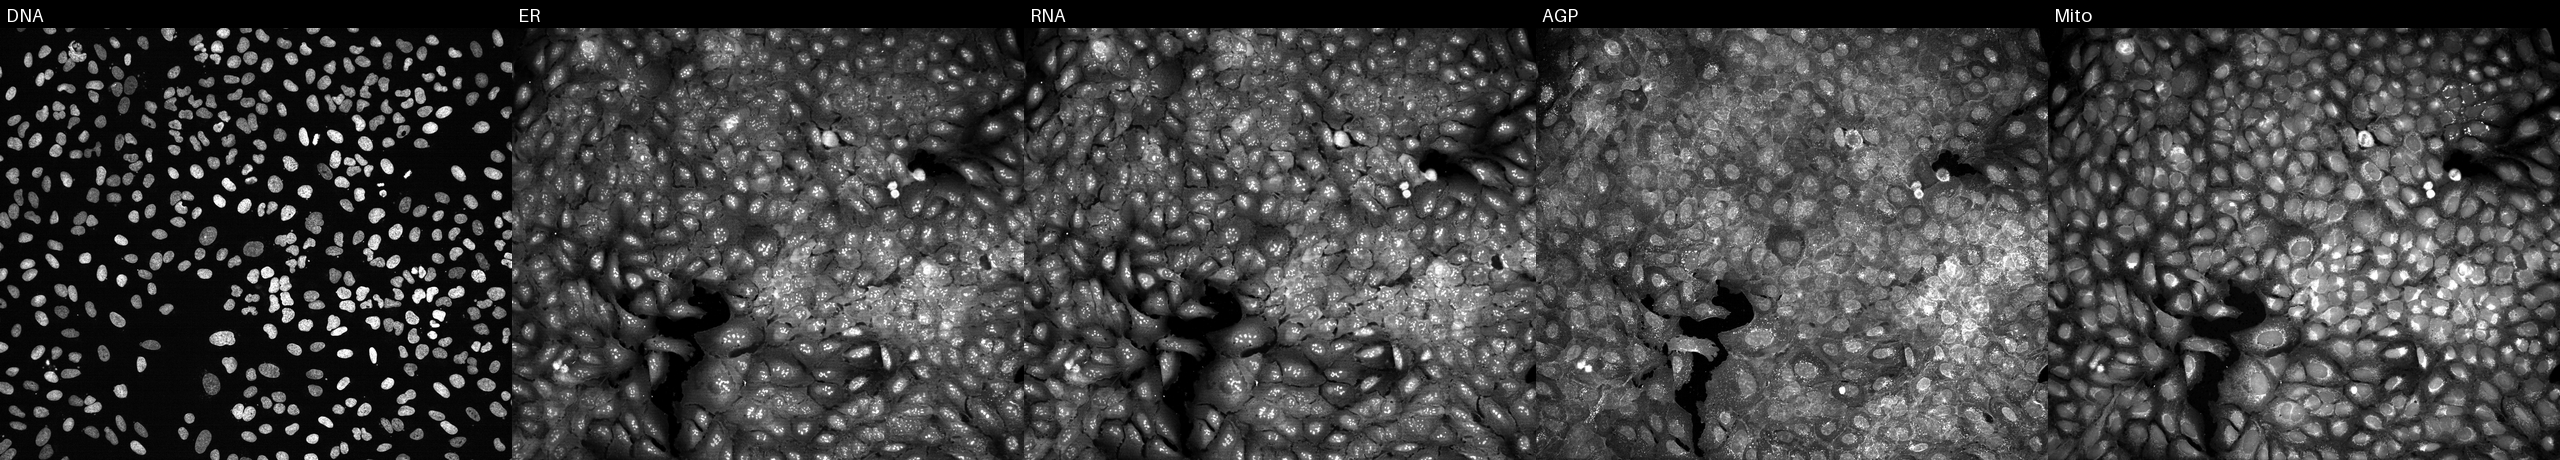
Panels show, left to right, DNA, ER, RNA, AGP, and Mito. U2OS osteosarcoma cells following CRISPR knockout of GCNT1 (JUMP id JCP2022_802647). Cell Painting assay, JUMP-CP dataset.